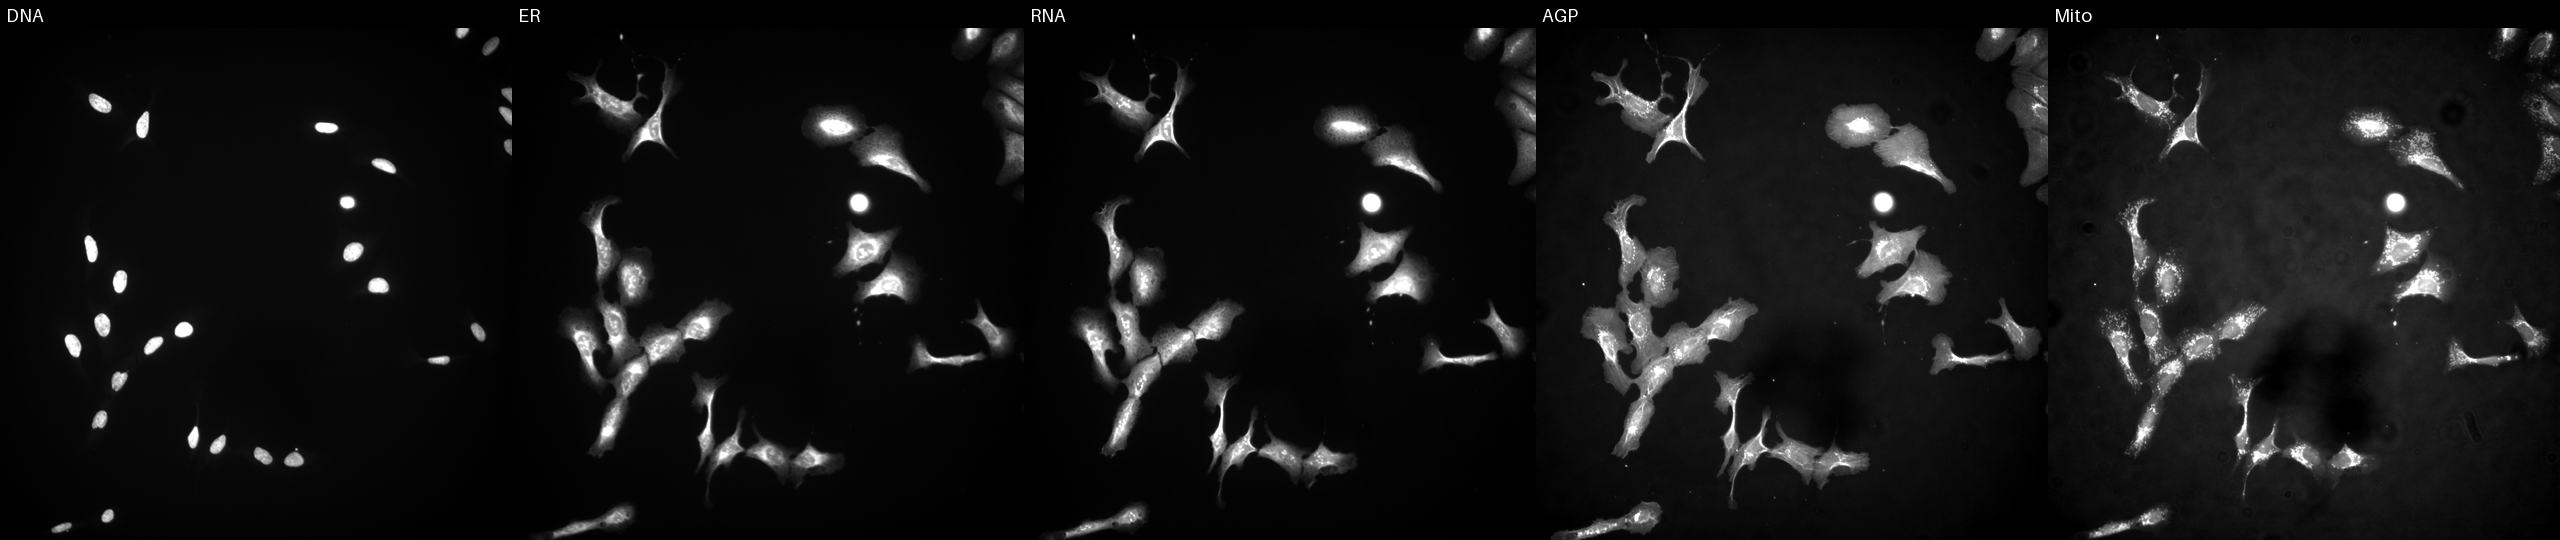
JUMP Cell Painting — ORF plate. U2OS cells with CPT1B overexpressed (ORF). From left to right: DNA, ER, RNA, AGP, and Mito. Source 4, plate BR00124790, well N14.